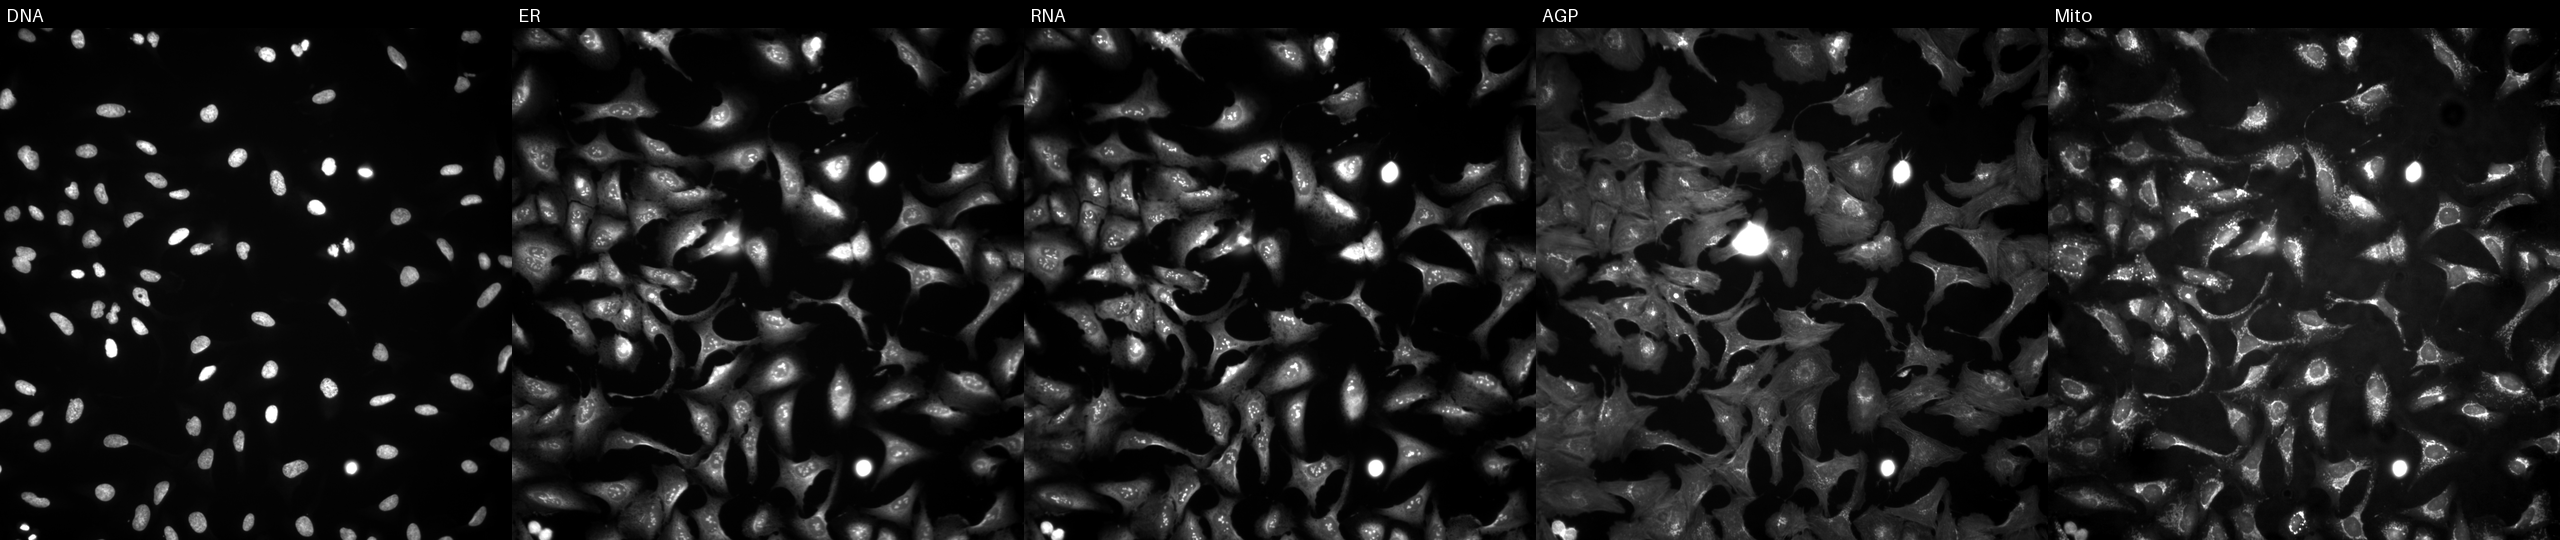
High-content fluorescence microscopy (Cell Painting). Cell line: U2OS. Perturbation: transduced with a failed ORF construct (JUMP BAD CONSTRUCT marker) (JUMP id JCP2022_900001). From left to right: DNA, ER, RNA, AGP, and Mito. Source 4, plate BR00124784, well L17.